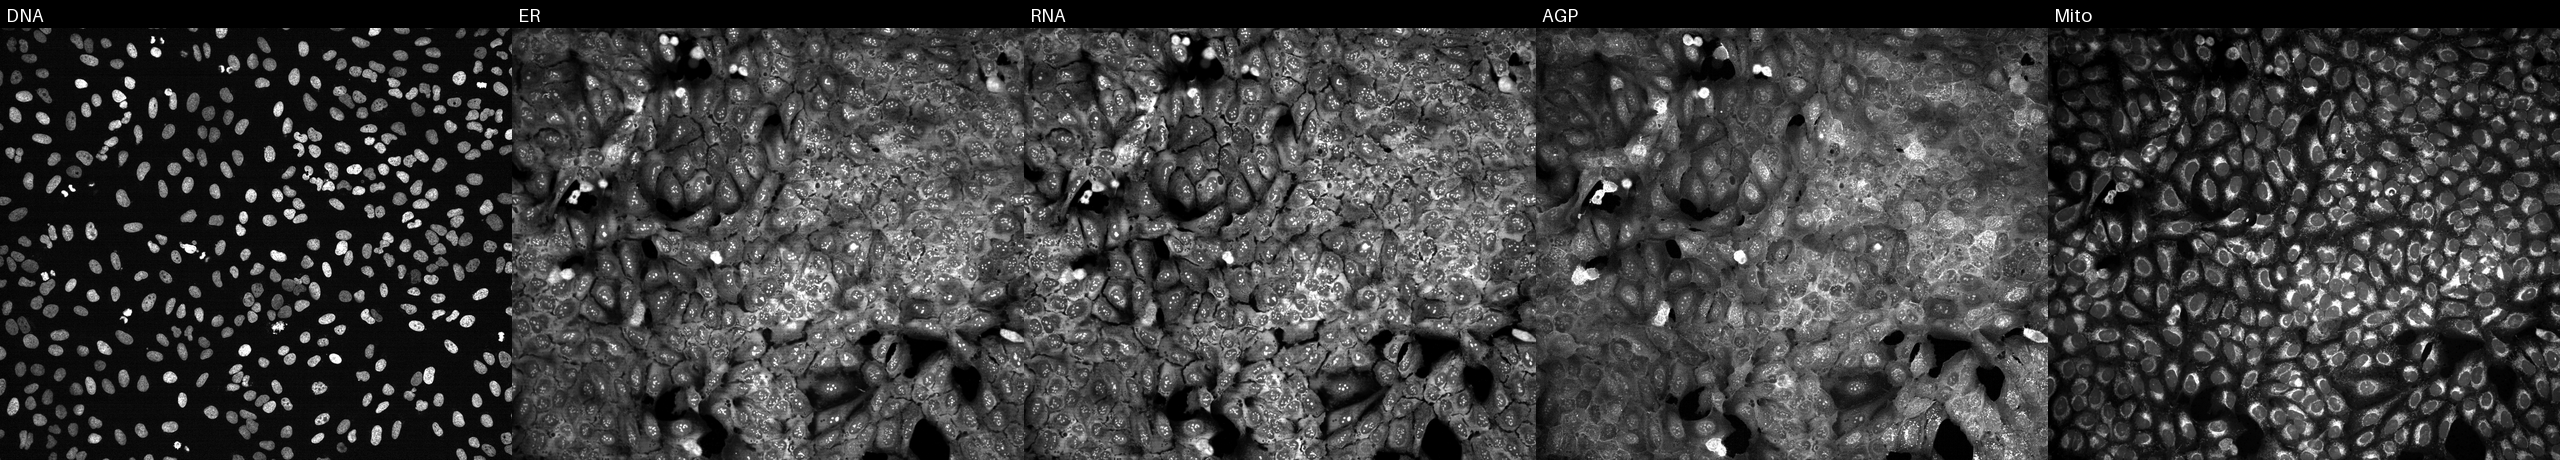
Panels show, left to right, DNA (nuclei); ER (endoplasmic reticulum); RNA (nucleoli and cytoplasmic RNA); AGP (actin cytoskeleton, Golgi, and plasma membrane); Mito (mitochondria). U2OS osteosarcoma cells CRISPR-edited to disrupt GFER (JUMP id JCP2022_802668). Cell Painting assay, JUMP-CP dataset. Source 13, plate CP-CC9-R4-04, well E16.